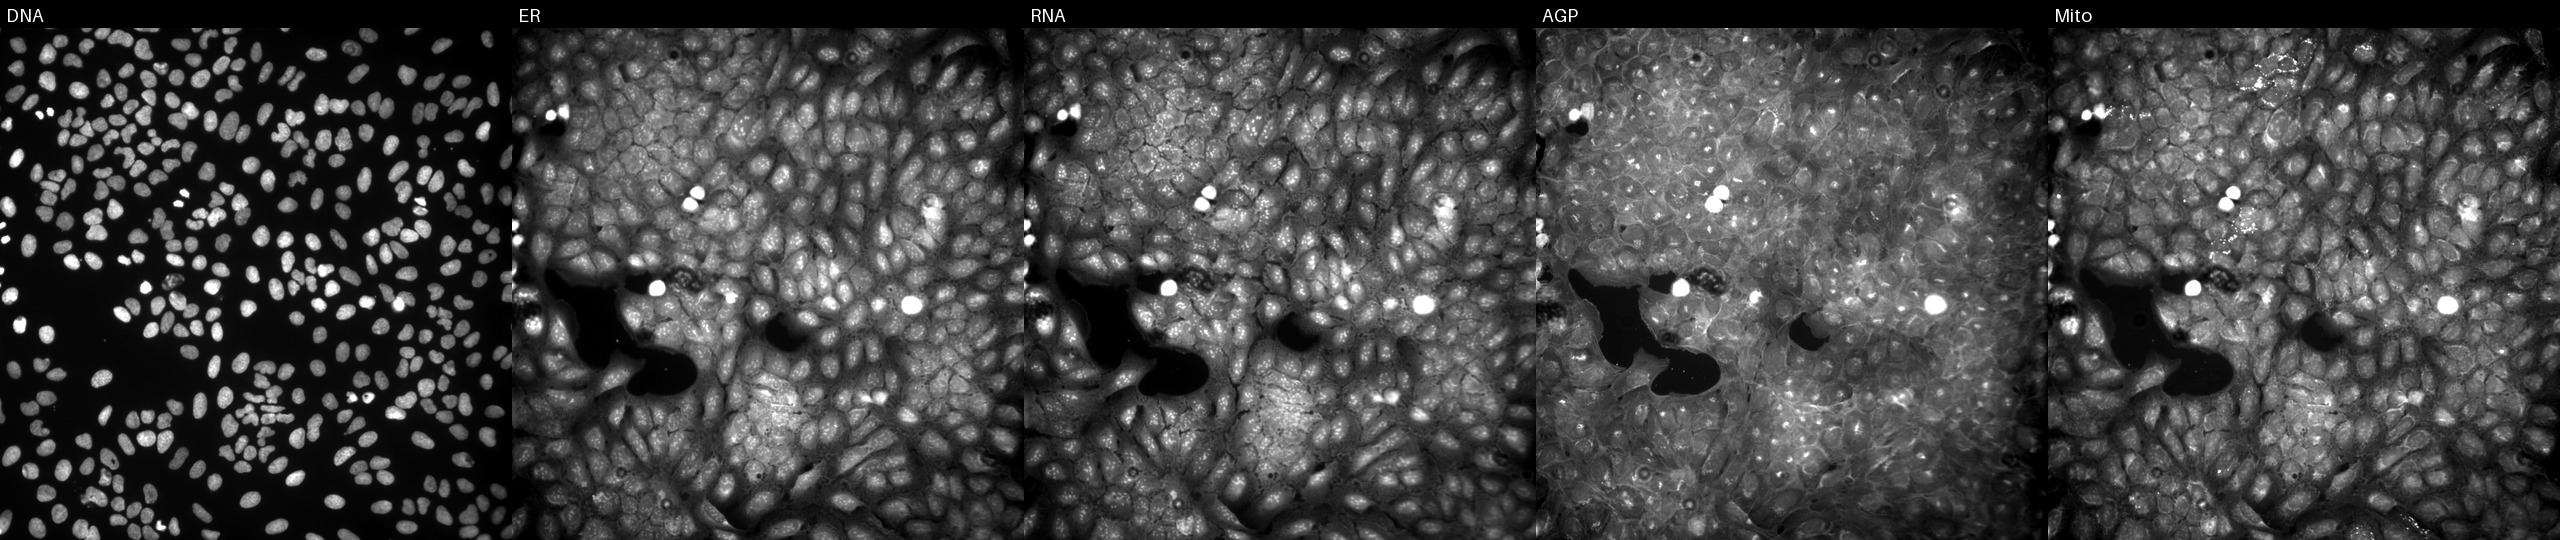
JUMP Cell Painting — COMPOUND plate. U2OS cells perturbed with a small-molecule compound (JUMP id JCP2022_056178). Panels show, left to right, Hoechst 33342, concanavalin A, SYTO 14, phalloidin and WGA, MitoTracker. Source 9, plate GR00003381, well A37.